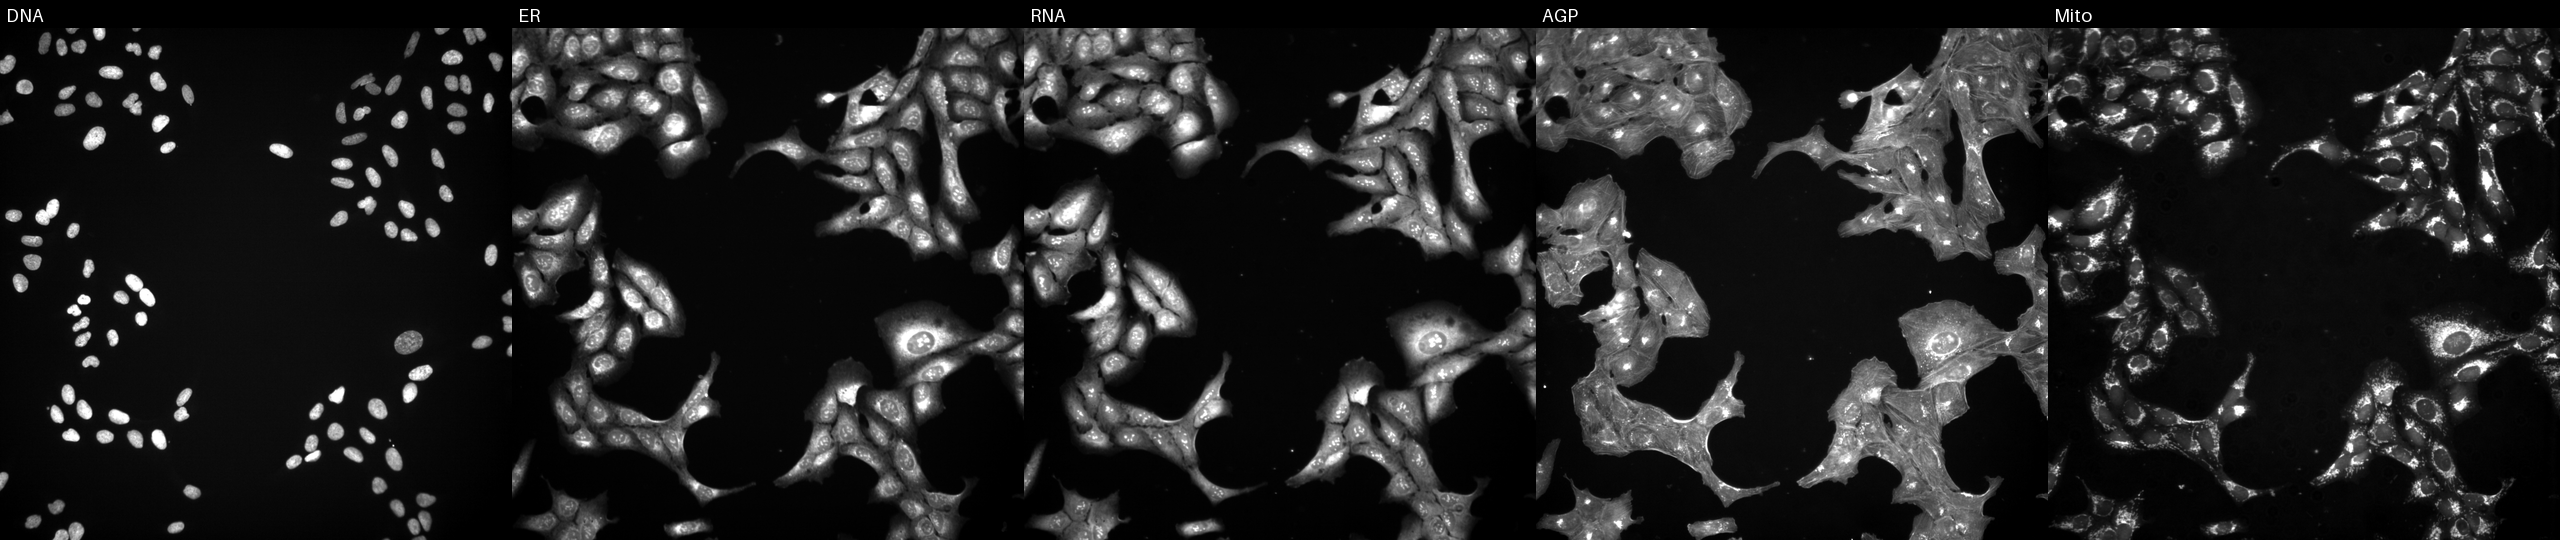
JUMP Cell Painting — COMPOUND plate. U2OS cells treated with a small-molecule compound (JUMP id JCP2022_070713). Channels (left→right): DNA (nuclei); ER (endoplasmic reticulum); RNA (nucleoli and cytoplasmic RNA); AGP (actin cytoskeleton, Golgi, and plasma membrane); Mito (mitochondria). Source 3, plate BR5867b3, well D10.